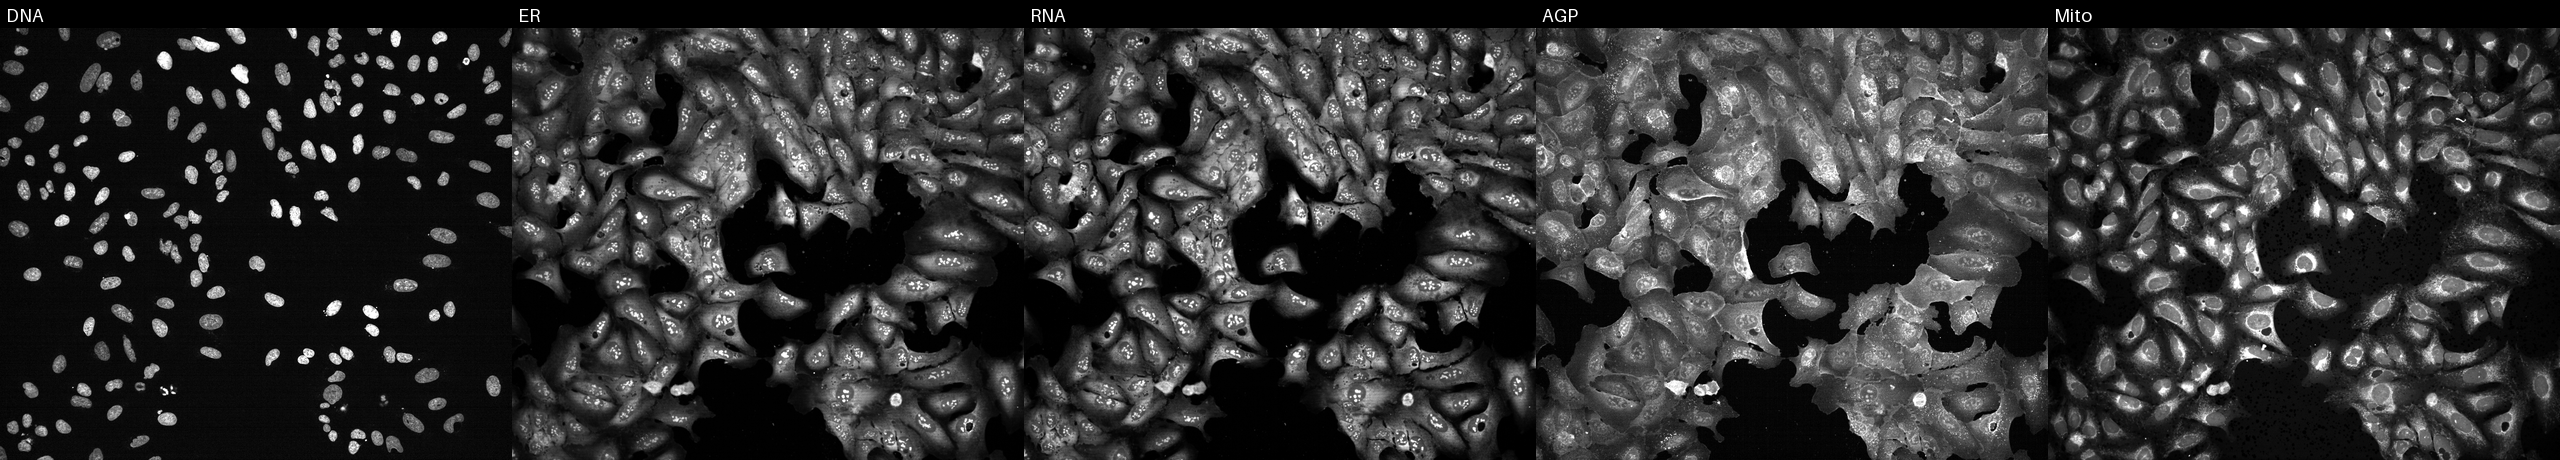
Five-channel Cell Painting image of U2OS cells with ATP8A2 knocked out by CRISPR. From left to right: DNA, ER, RNA, AGP, and Mito.